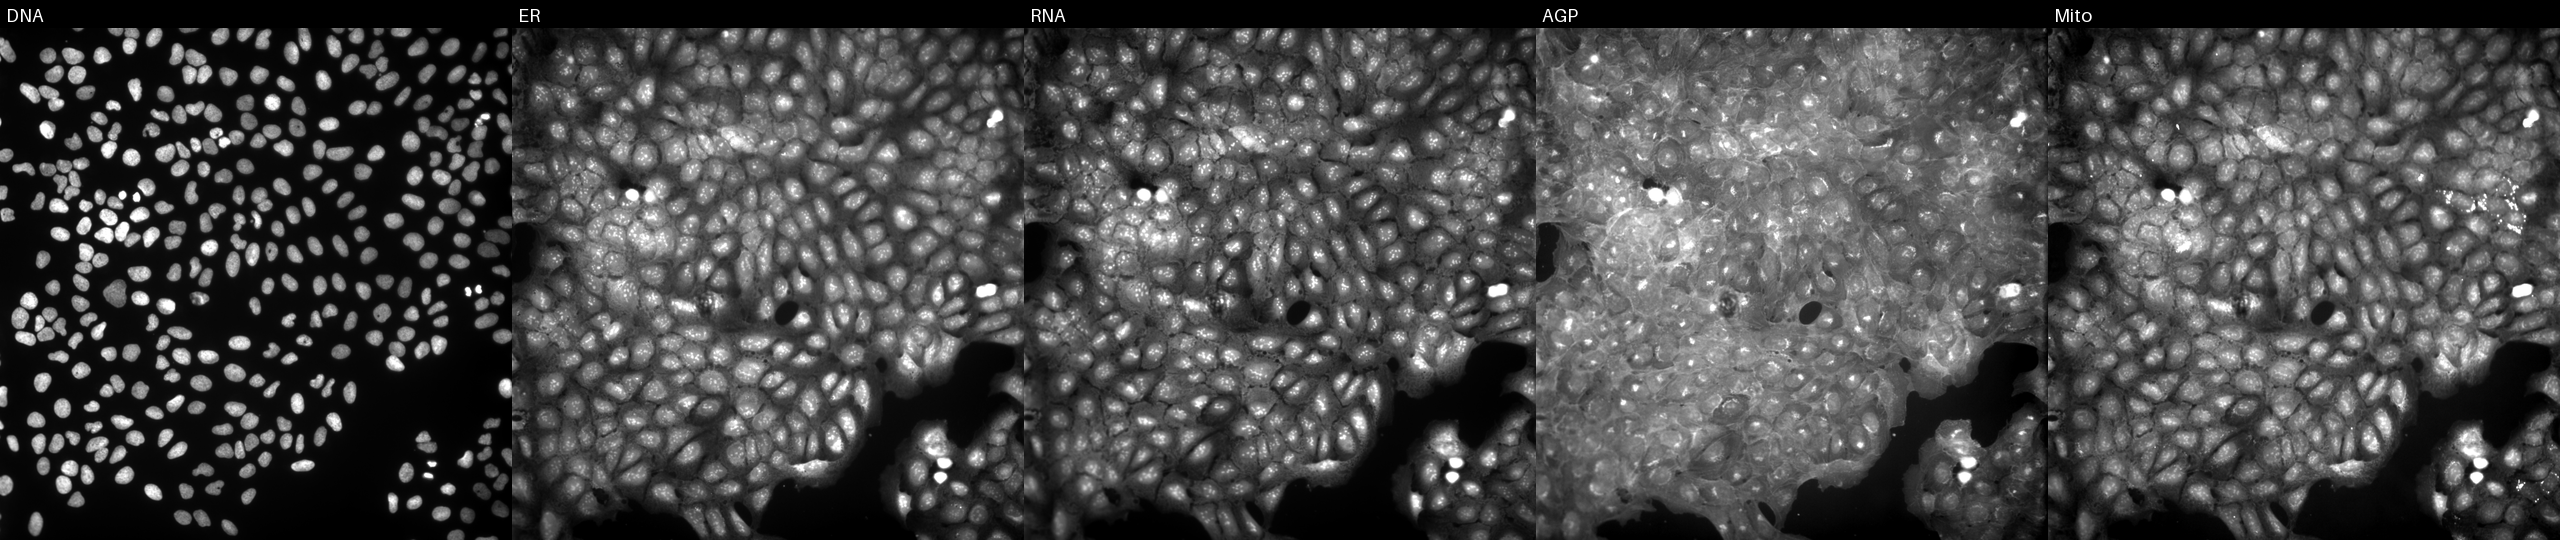
JUMP Cell Painting — COMPOUND plate. U2OS cells exposed to a small-molecule compound (InChIKey YOUHZDROLFDFCC-UHFFFAOYSA-N). Panels show, left to right, DNA (nuclei); ER (endoplasmic reticulum); RNA (nucleoli and cytoplasmic RNA); AGP (actin cytoskeleton, Golgi, and plasma membrane); Mito (mitochondria).